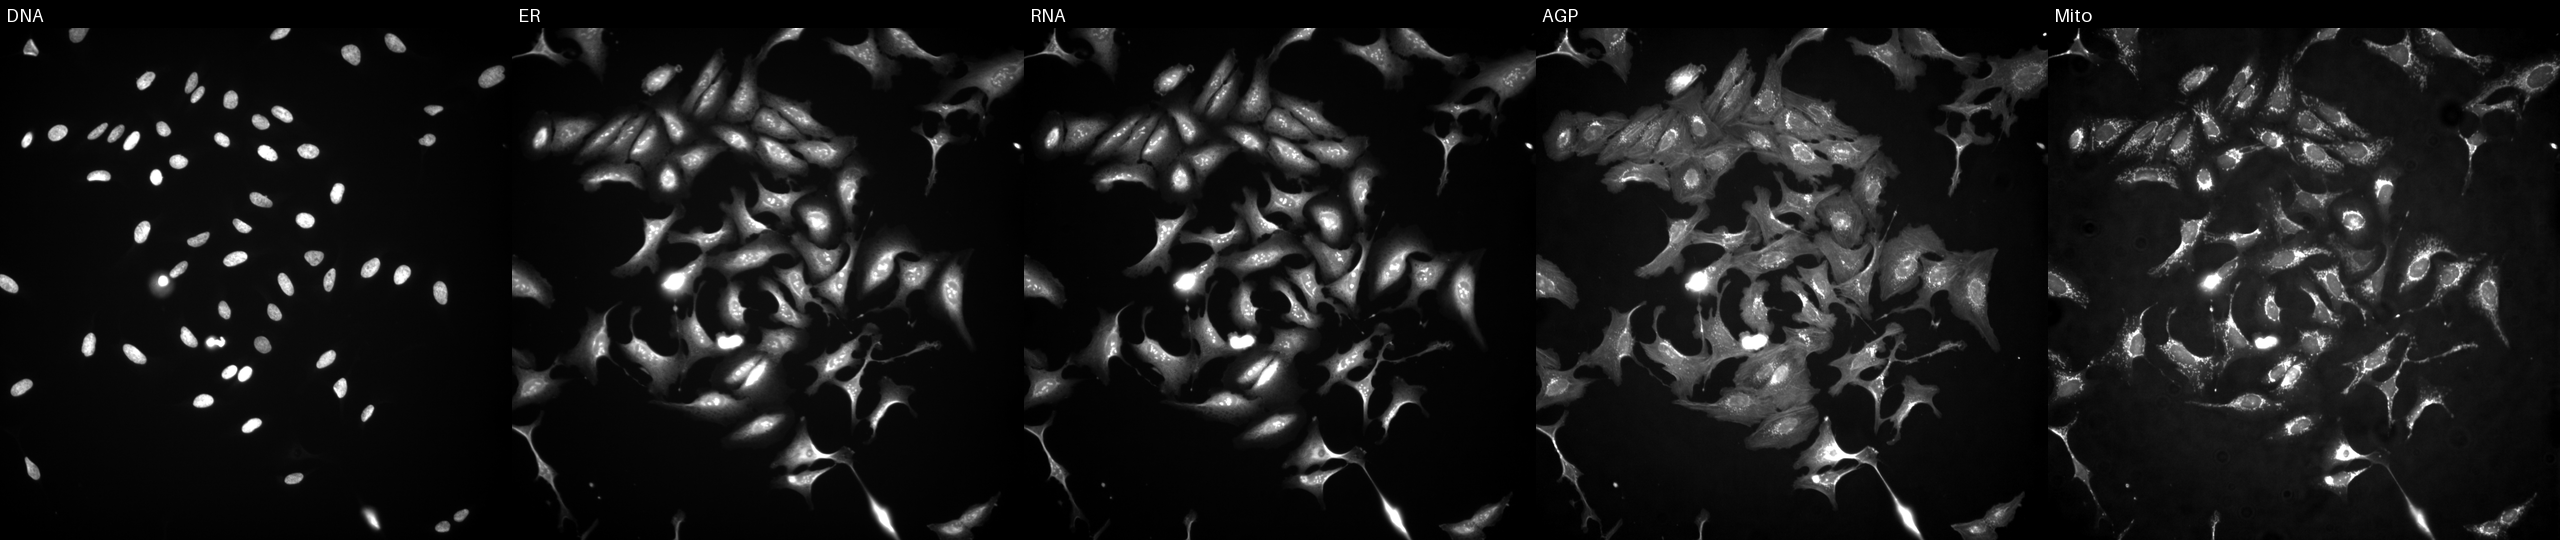
Five-channel Cell Painting image of U2OS cells overexpressing TAF8 via ORF transduction (JUMP id JCP2022_912258). The five panels, left to right, show DNA, ER, RNA, AGP, and Mito.